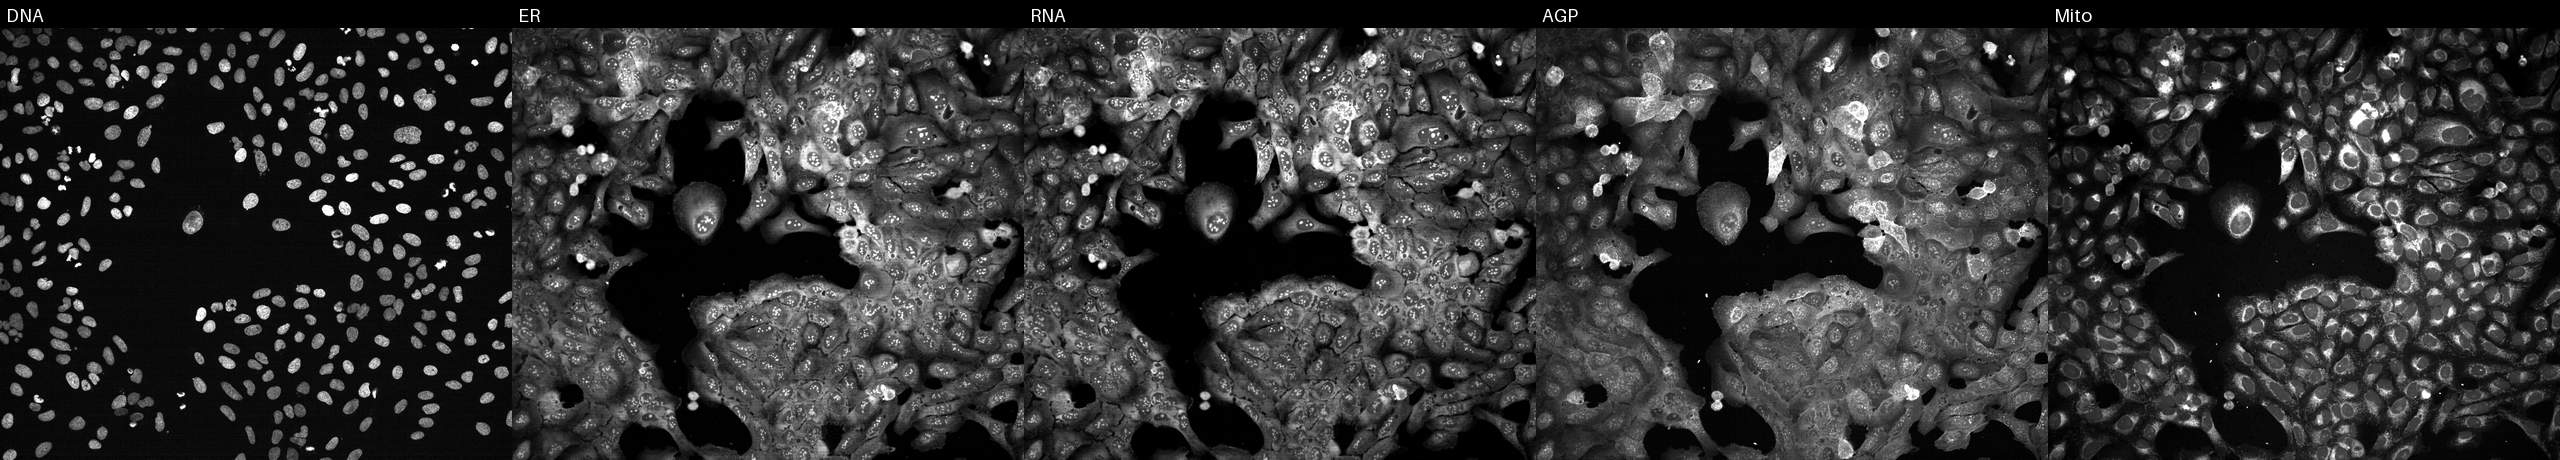
JUMP Cell Painting — CRISPR plate. U2OS cells with ST3GAL5 knocked out by CRISPR (JUMP id JCP2022_806801). The five panels, left to right, show Hoechst 33342, concanavalin A, SYTO 14, phalloidin and WGA, MitoTracker.